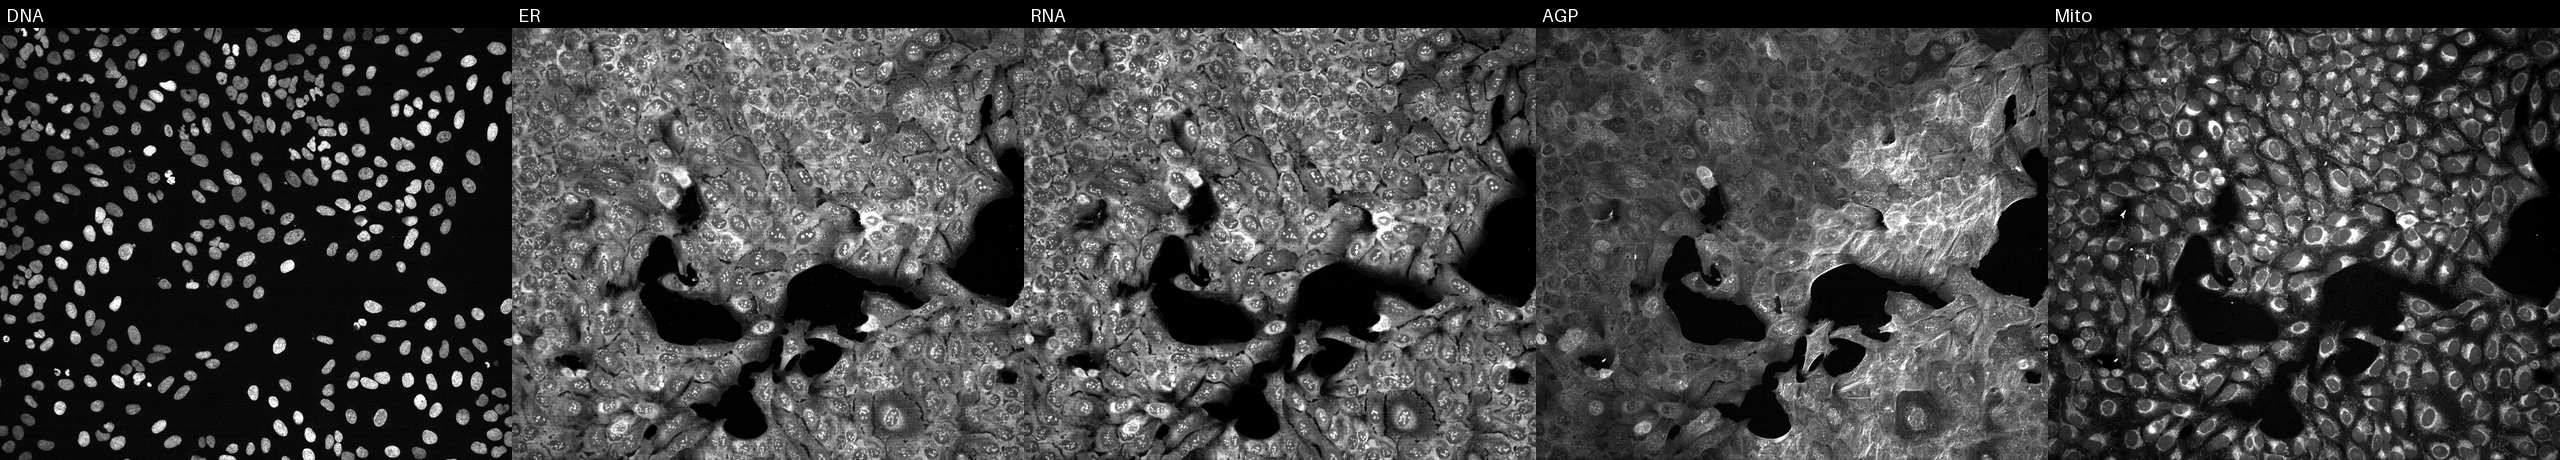
U2OS cells, Cell Painting assay, following CRISPR knockout of G3BP1. The five panels, left to right, show DNA, ER, RNA, AGP, and Mito. Each panel is percentile-stretched 16-bit fluorescence. Source 13, plate CP-CC9-R2-01, well P22.